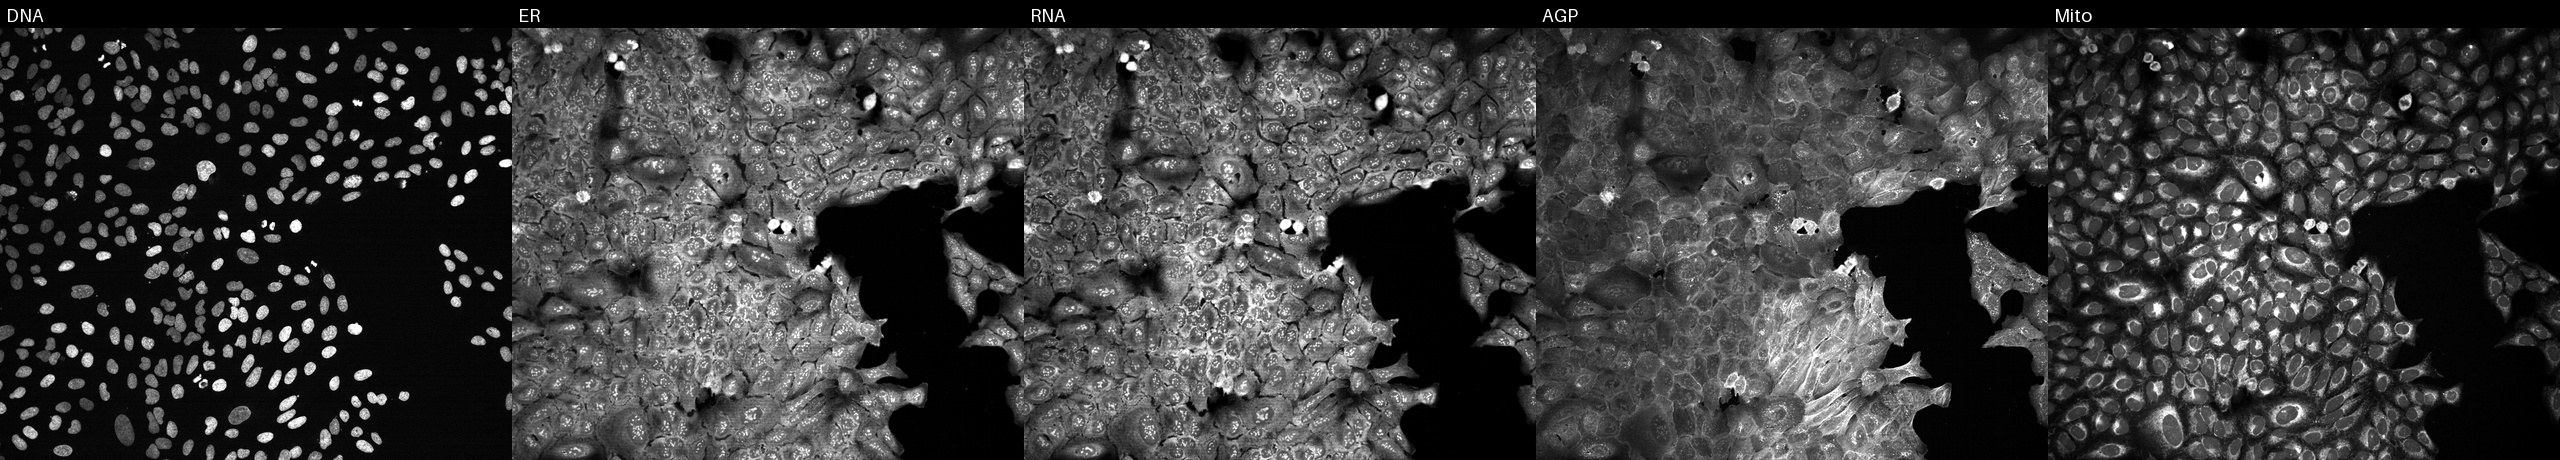
U2OS cells, Cell Painting assay, with EIF3H knocked out by CRISPR. Channels (left→right): DNA, ER, RNA, AGP, and Mito. Each panel is percentile-stretched 16-bit fluorescence. Source 13, plate CP-CC9-R6-19, well G14.